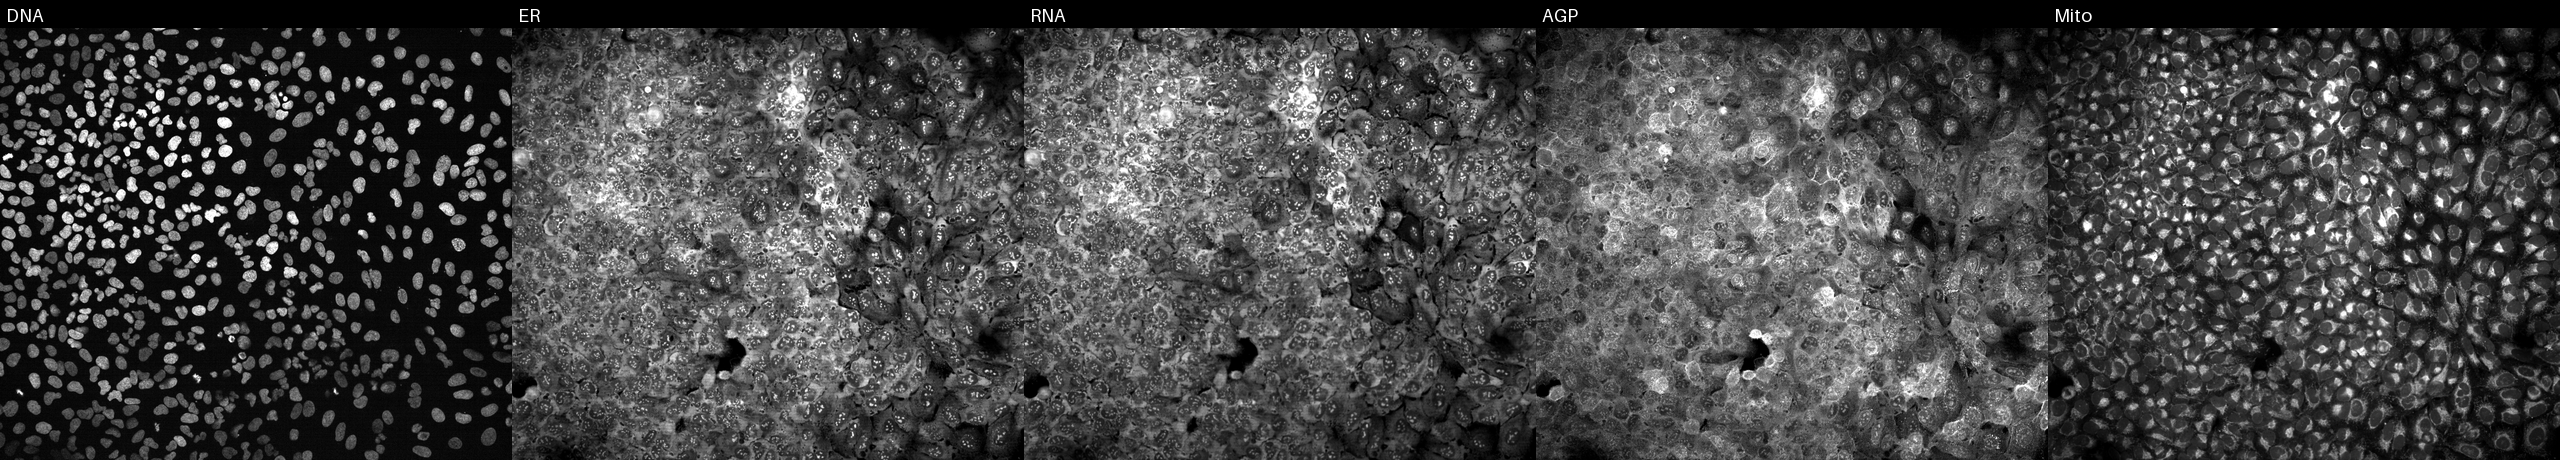
Five-channel Cell Painting image of U2OS cells following CRISPR knockout of ARHGEF10. Panels show, left to right, Hoechst 33342, concanavalin A, SYTO 14, phalloidin and WGA, MitoTracker. Source 13, plate CP-CC9-R4-04, well P13.